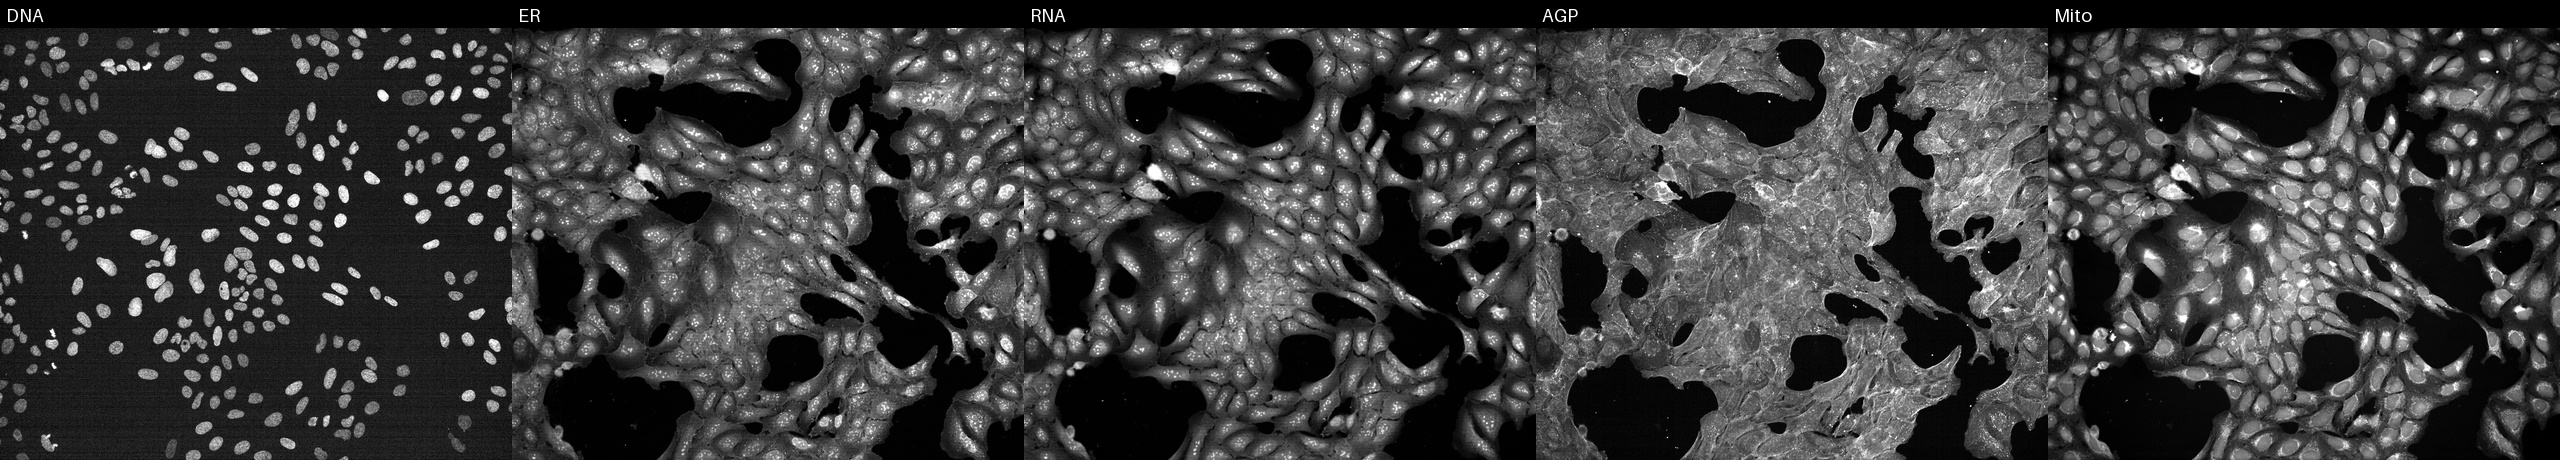
This image strip shows the five Cell Painting channels for a single field of U2OS cells exposed to a small-molecule compound (InChIKey LLIFMNUXGDHTRO-UHFFFAOYSA-N) (JUMP id JCP2022_050162). From left to right: Hoechst 33342, concanavalin A, SYTO 14, phalloidin and WGA, MitoTracker. Source 7, plate CP1-SC1-25, well P09.